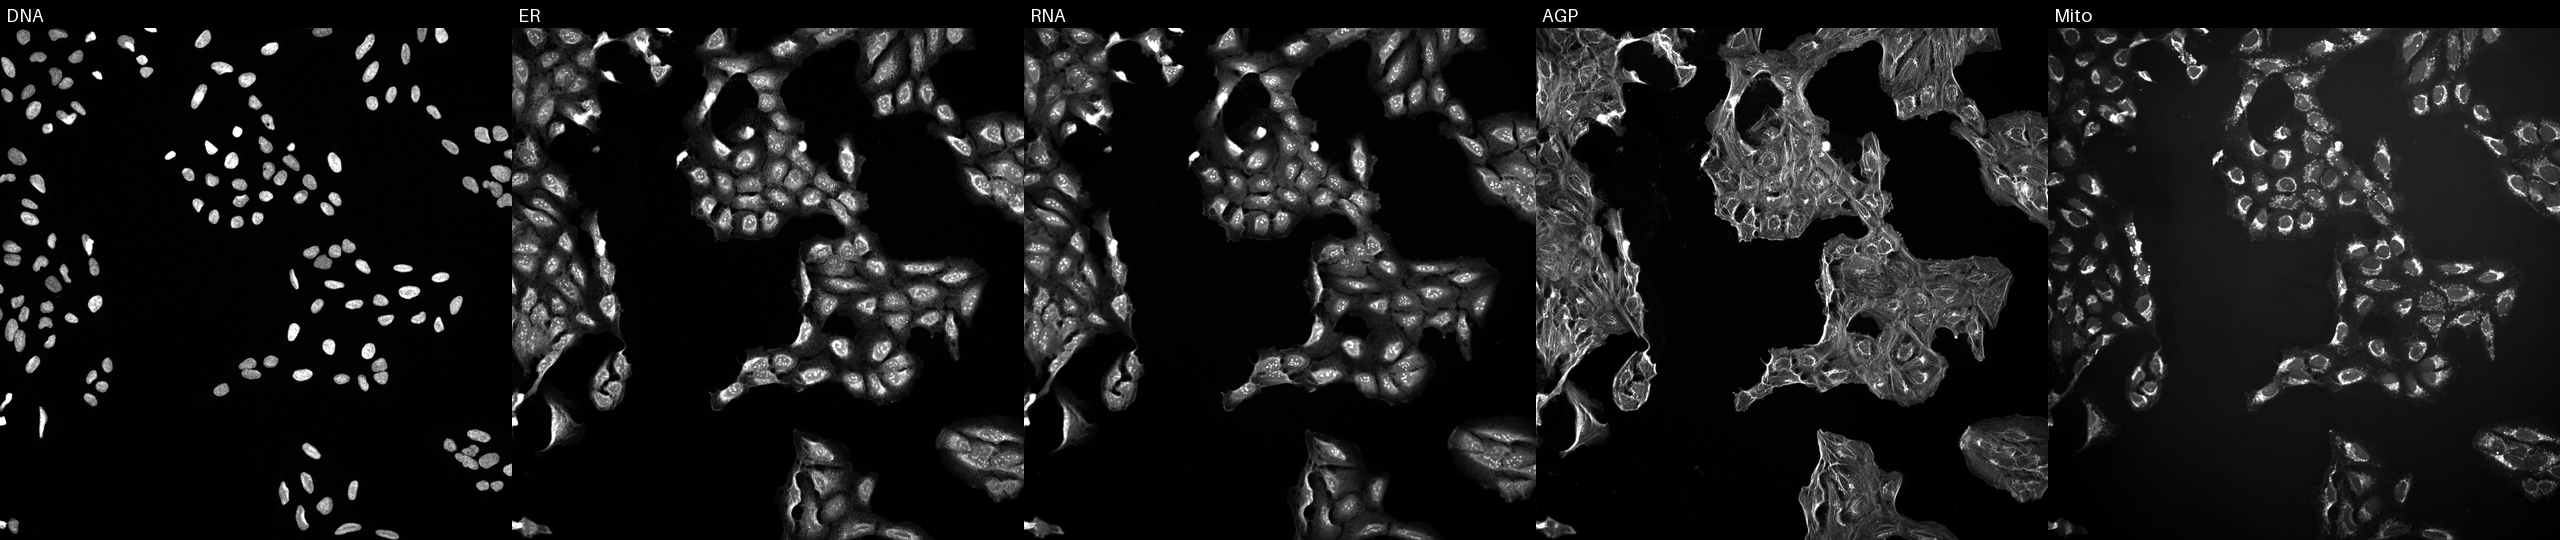
This image strip shows the five Cell Painting channels for a single field of U2OS cells exposed to a small-molecule compound. The five panels, left to right, show DNA (nuclei); ER (endoplasmic reticulum); RNA (nucleoli and cytoplasmic RNA); AGP (actin cytoskeleton, Golgi, and plasma membrane); Mito (mitochondria). Source 10, plate Dest210726-160150, well E03.